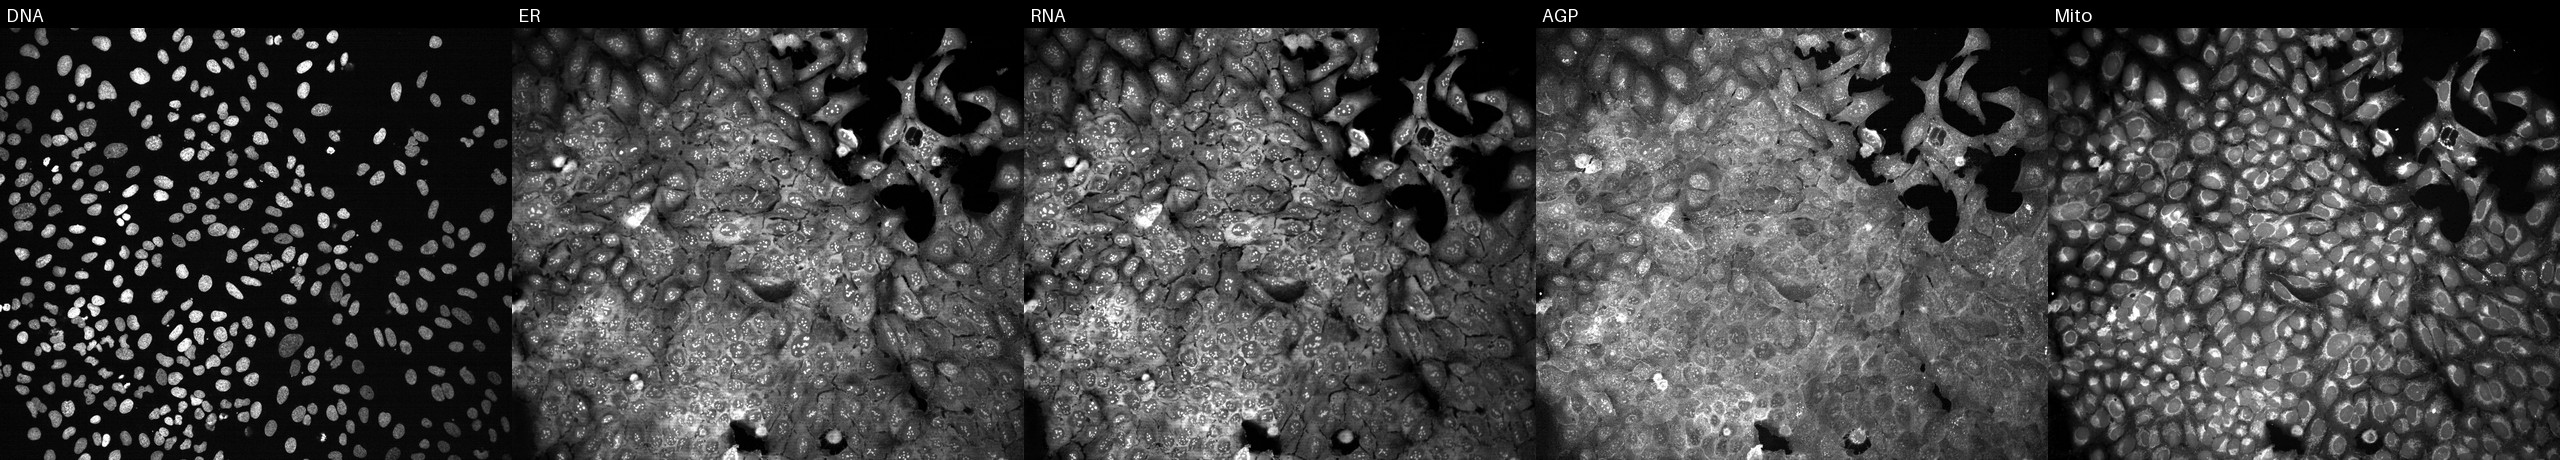
Five-channel Cell Painting image of U2OS cells CRISPR-edited to disrupt KIFAP3 (JUMP id JCP2022_803689). Channels (left→right): DNA, ER, RNA, AGP, and Mito.